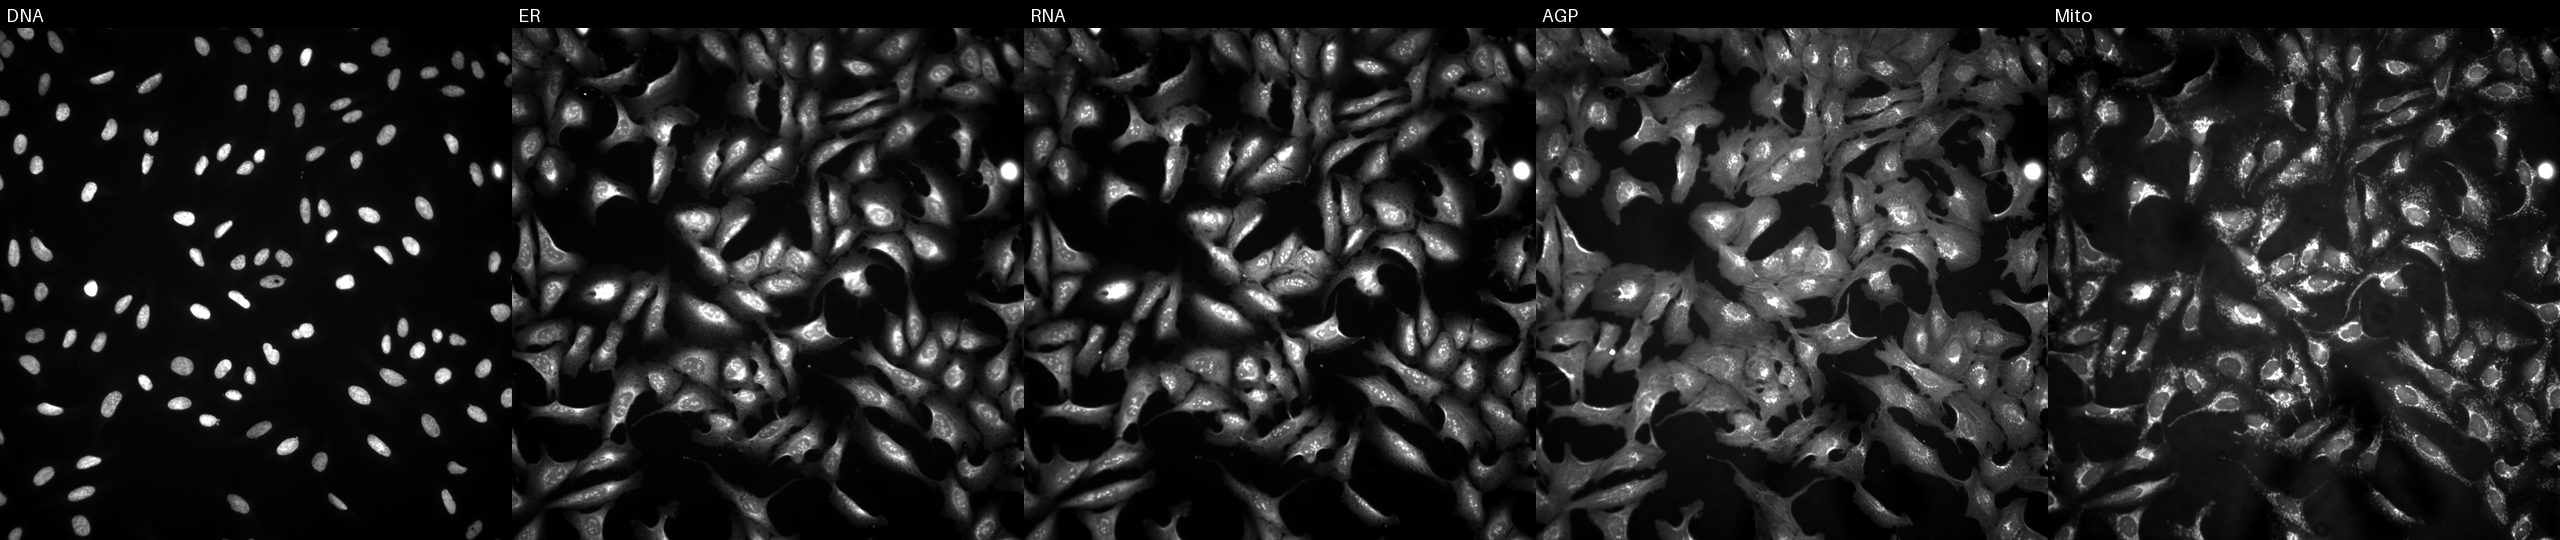
Five-channel Cell Painting image of U2OS cells with AMPH overexpressed (ORF) (JUMP id JCP2022_905430). Channels (left→right): Hoechst 33342, concanavalin A, SYTO 14, phalloidin and WGA, MitoTracker.